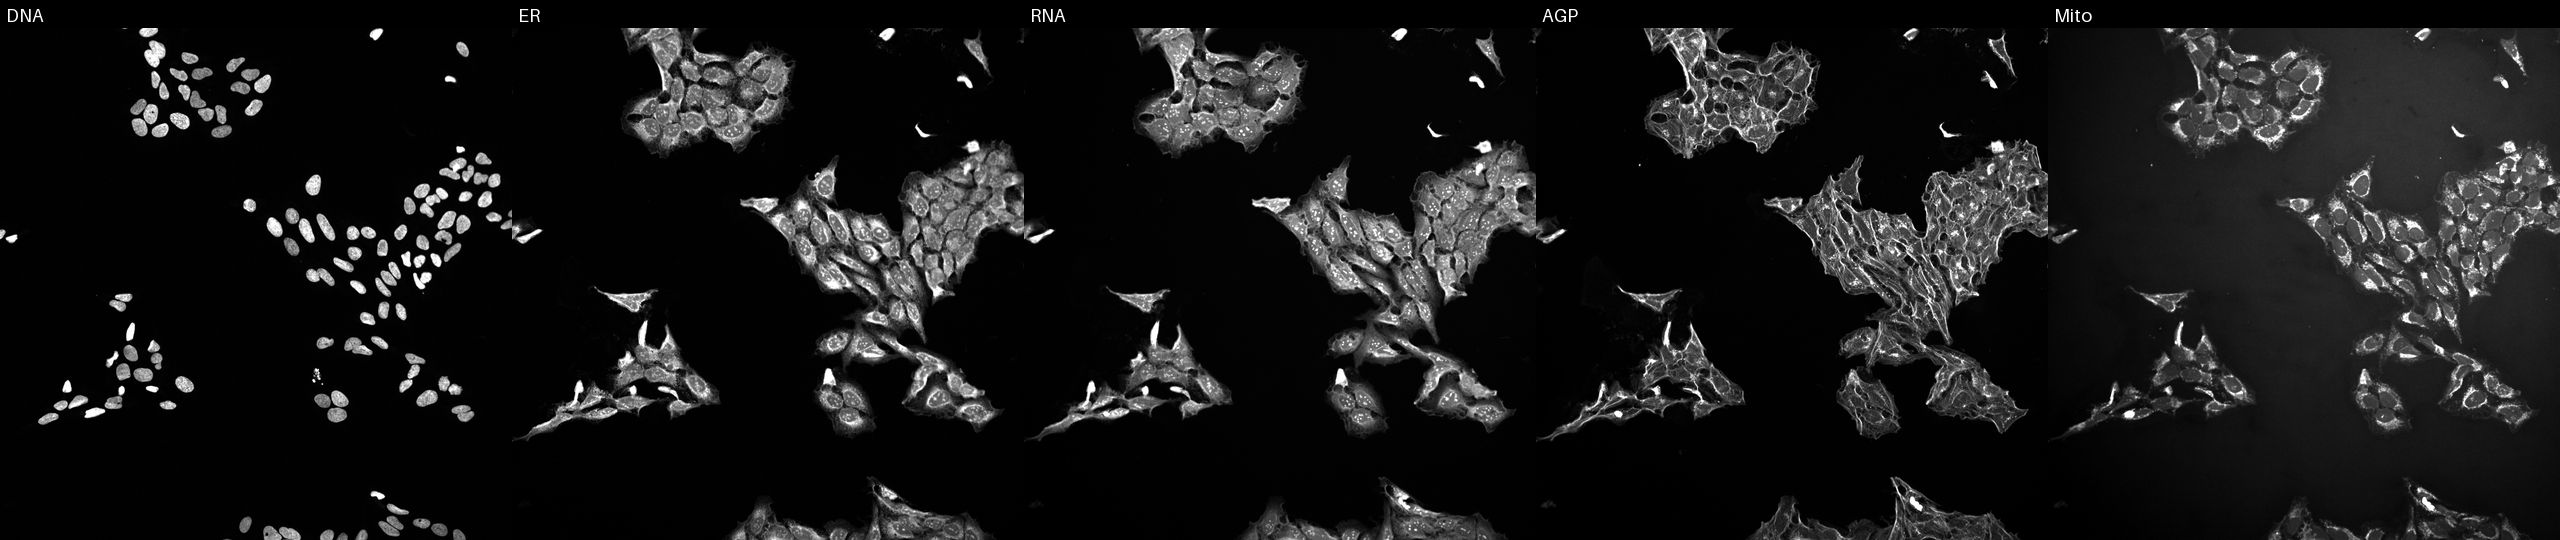
High-content fluorescence microscopy (Cell Painting). Cell line: U2OS. Perturbation: perturbed with a small-molecule compound. From left to right: Hoechst 33342, concanavalin A, SYTO 14, phalloidin and WGA, MitoTracker.